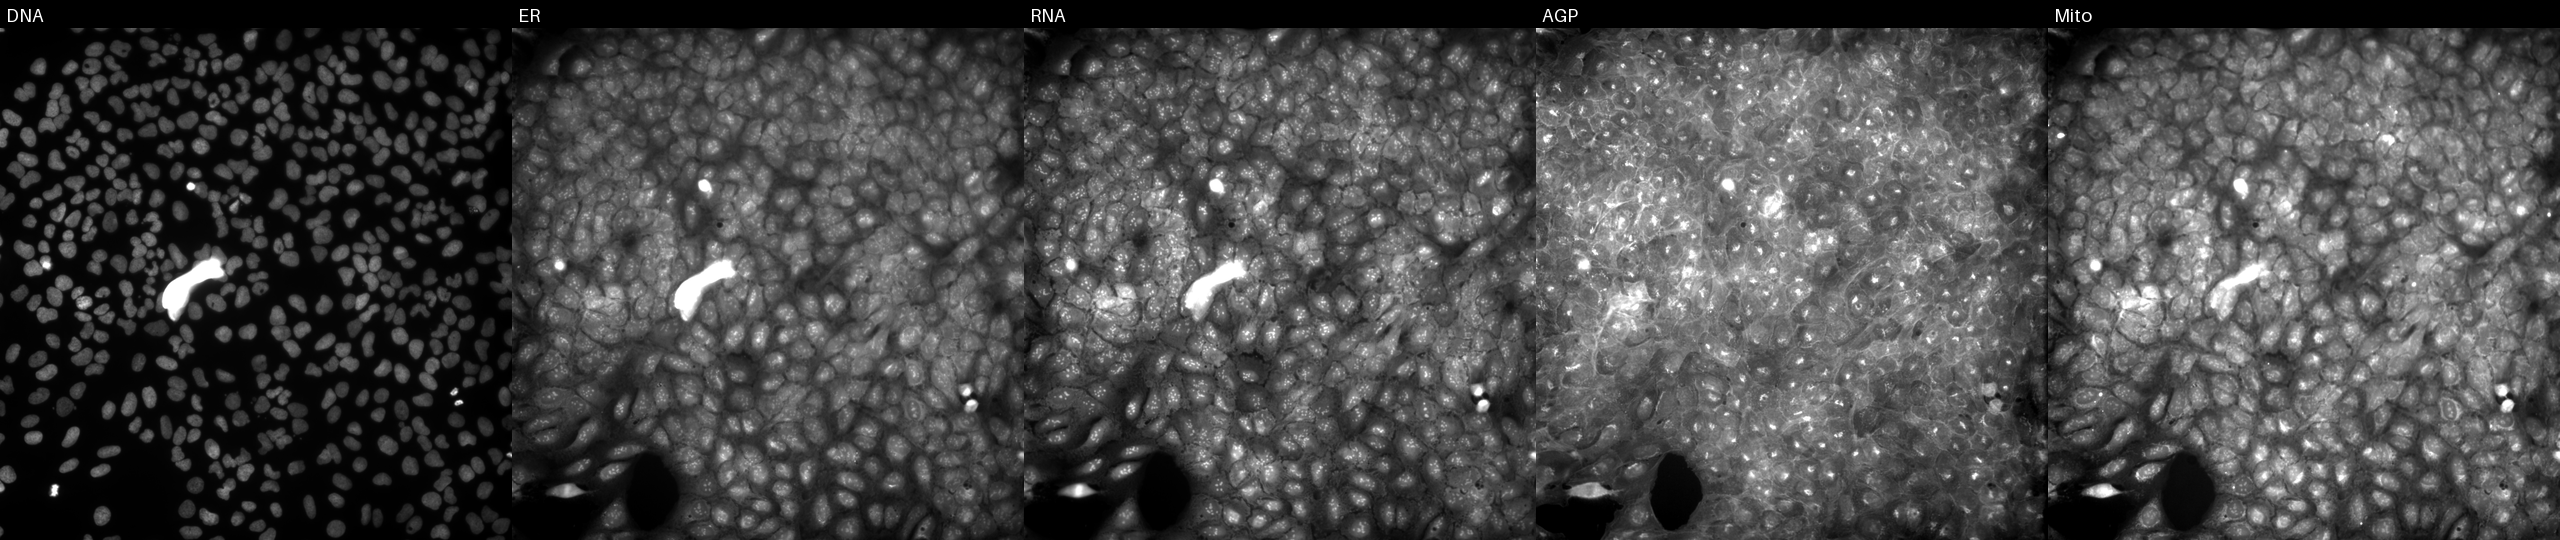
U2OS cells, Cell Painting assay, treated with a small-molecule compound (JUMP id JCP2022_066318). Channels (left→right): DNA, ER, RNA, AGP, and Mito. Each panel is percentile-stretched 16-bit fluorescence.